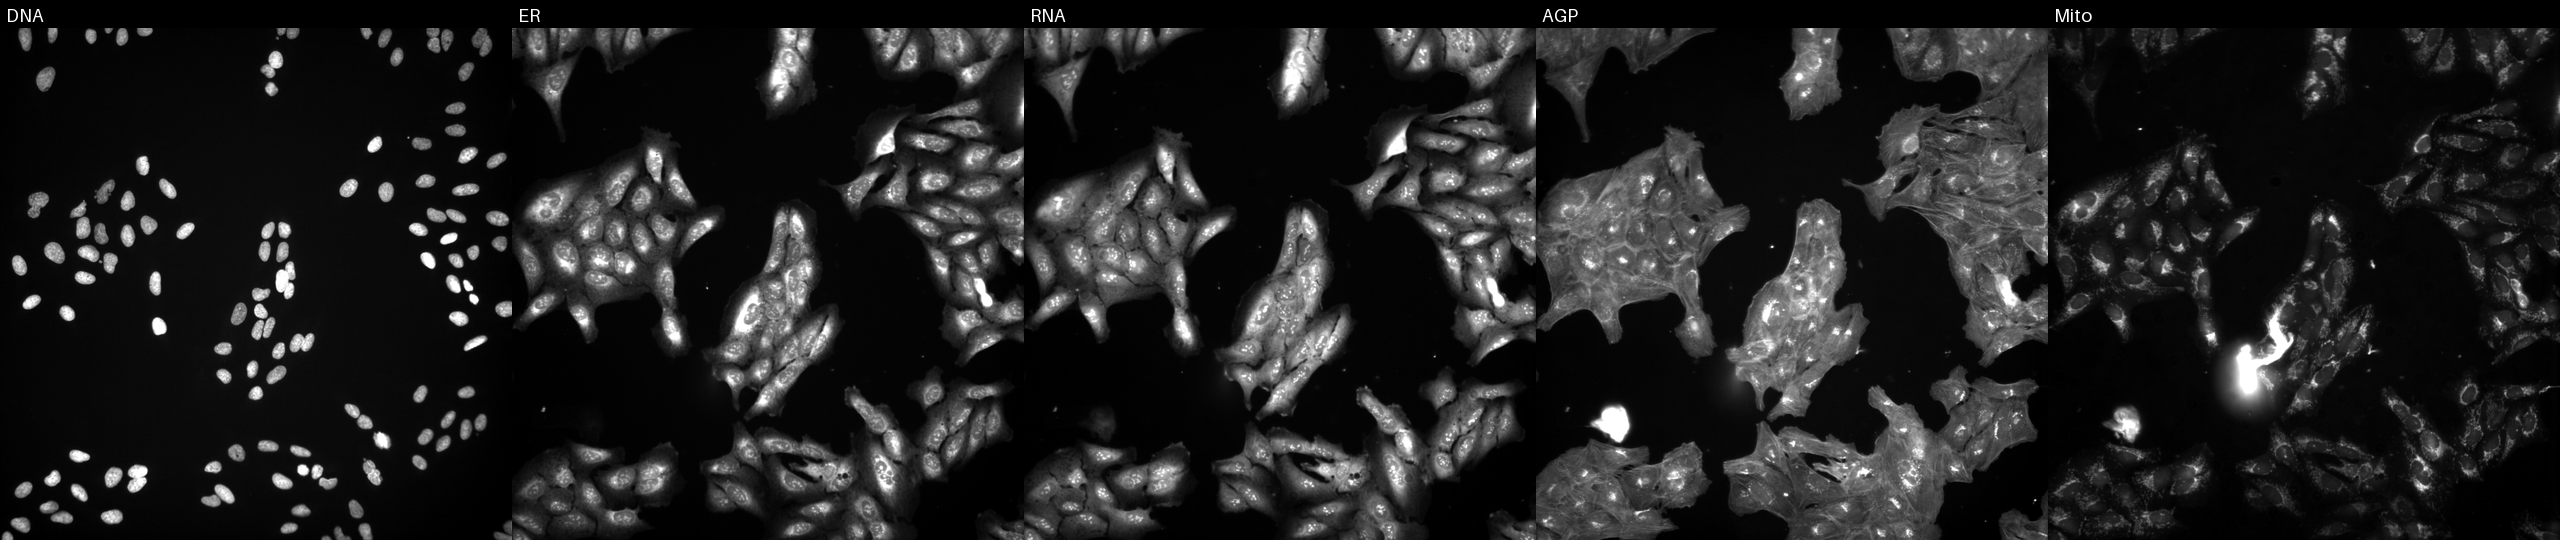
JUMP Cell Painting — COMPOUND plate. U2OS cells in an empty control well (no perturbation) (JUMP id JCP2022_999999). Channels (left→right): Hoechst 33342, concanavalin A, SYTO 14, phalloidin and WGA, MitoTracker. Source 3, plate BR5867b3, well B11.